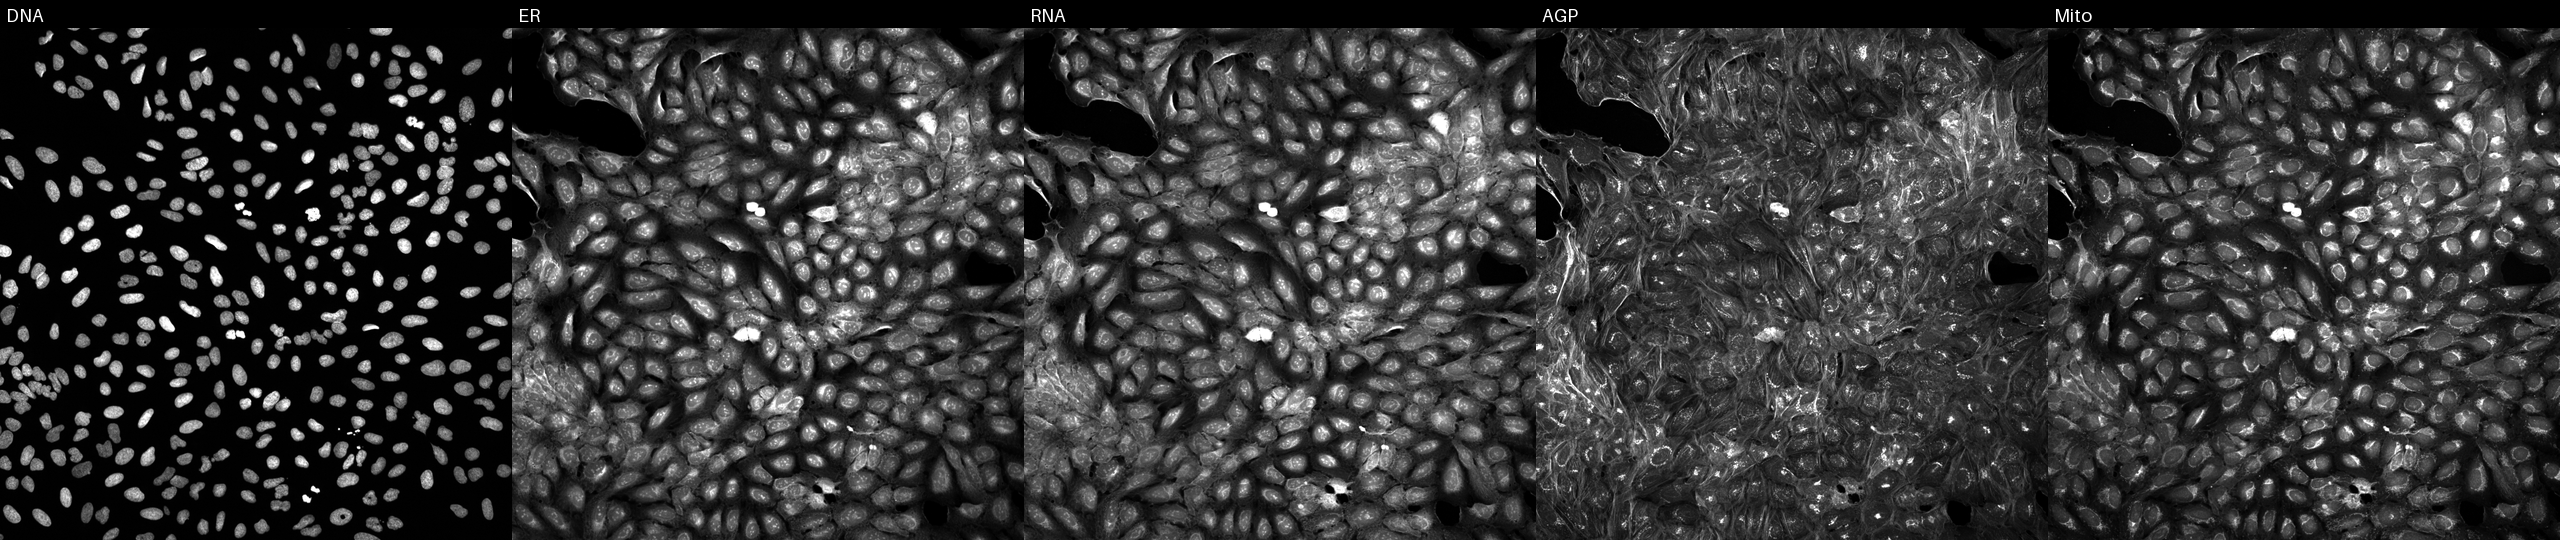
This image strip shows the five Cell Painting channels for a single field of U2OS cells exposed to a small-molecule compound (InChIKey TULVWHUOBZHJOD-UHFFFAOYSA-N). Panels show, left to right, Hoechst 33342, concanavalin A, SYTO 14, phalloidin and WGA, MitoTracker.